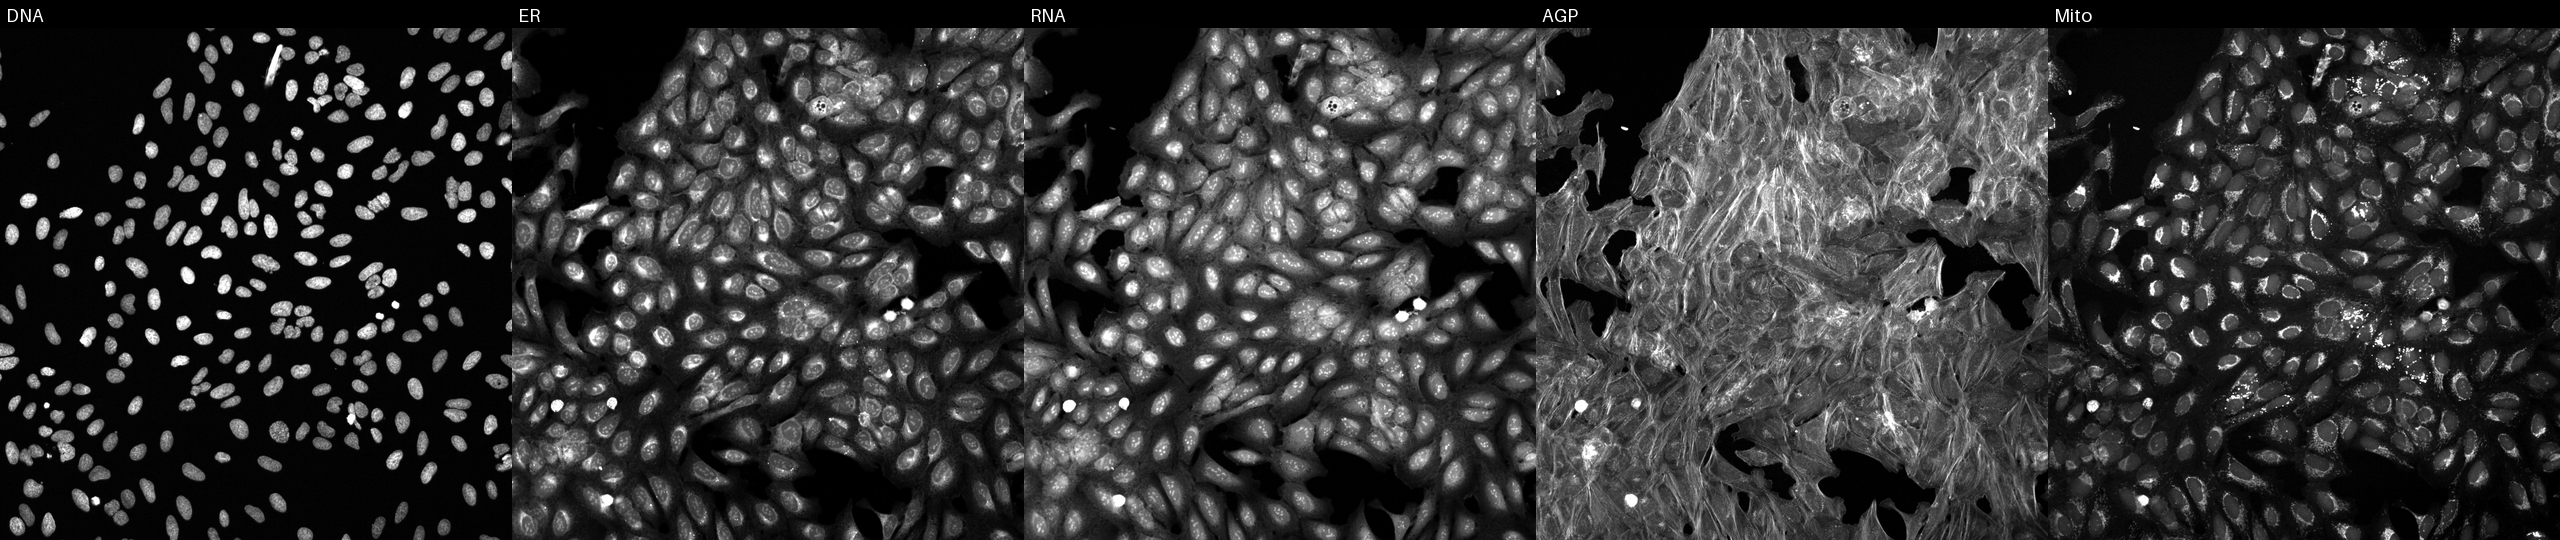
High-content fluorescence microscopy (Cell Painting). Cell line: U2OS. Perturbation: exposed to a small-molecule compound (InChIKey LIVGOFWXEKWTIQ-UHFFFAOYSA-N). The five panels, left to right, show DNA, ER, RNA, AGP, and Mito.